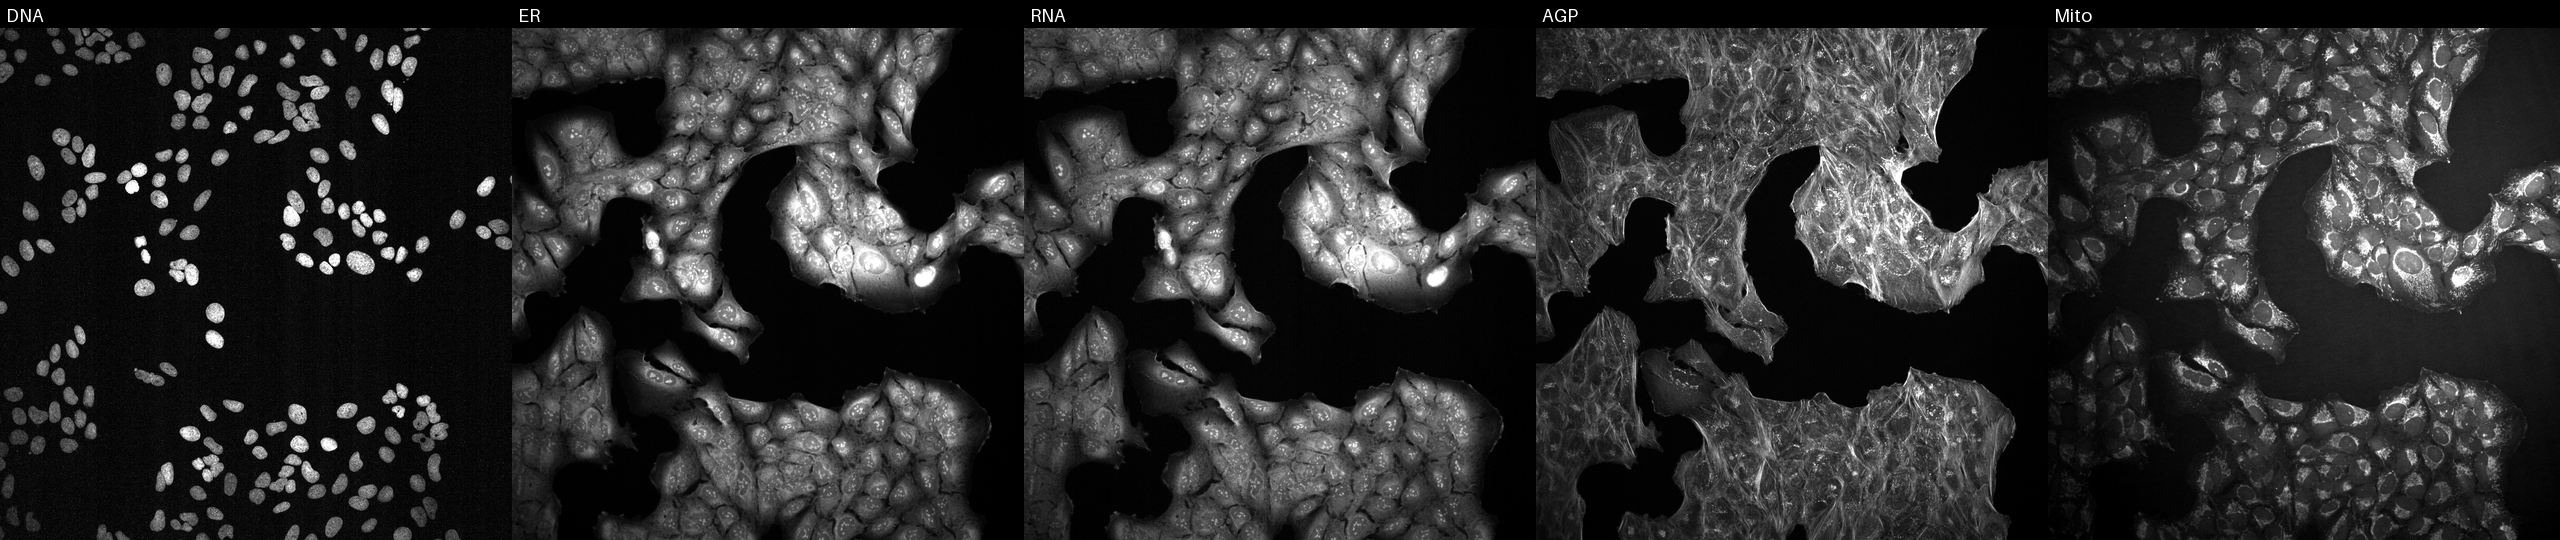
This image strip shows the five Cell Painting channels for a single field of U2OS cells perturbed with a small-molecule compound (InChIKey OAVGBZOFDPFGPJ-UHFFFAOYSA-N) [SMILES: CN1CCN(c2nc(C3=C(c4c[nH]c5ccccc45)C(=O)NC3=O)c3ccccc3n2)CC1] (JUMP id JCP2022_062592). Panels show, left to right, DNA, ER, RNA, AGP, and Mito.